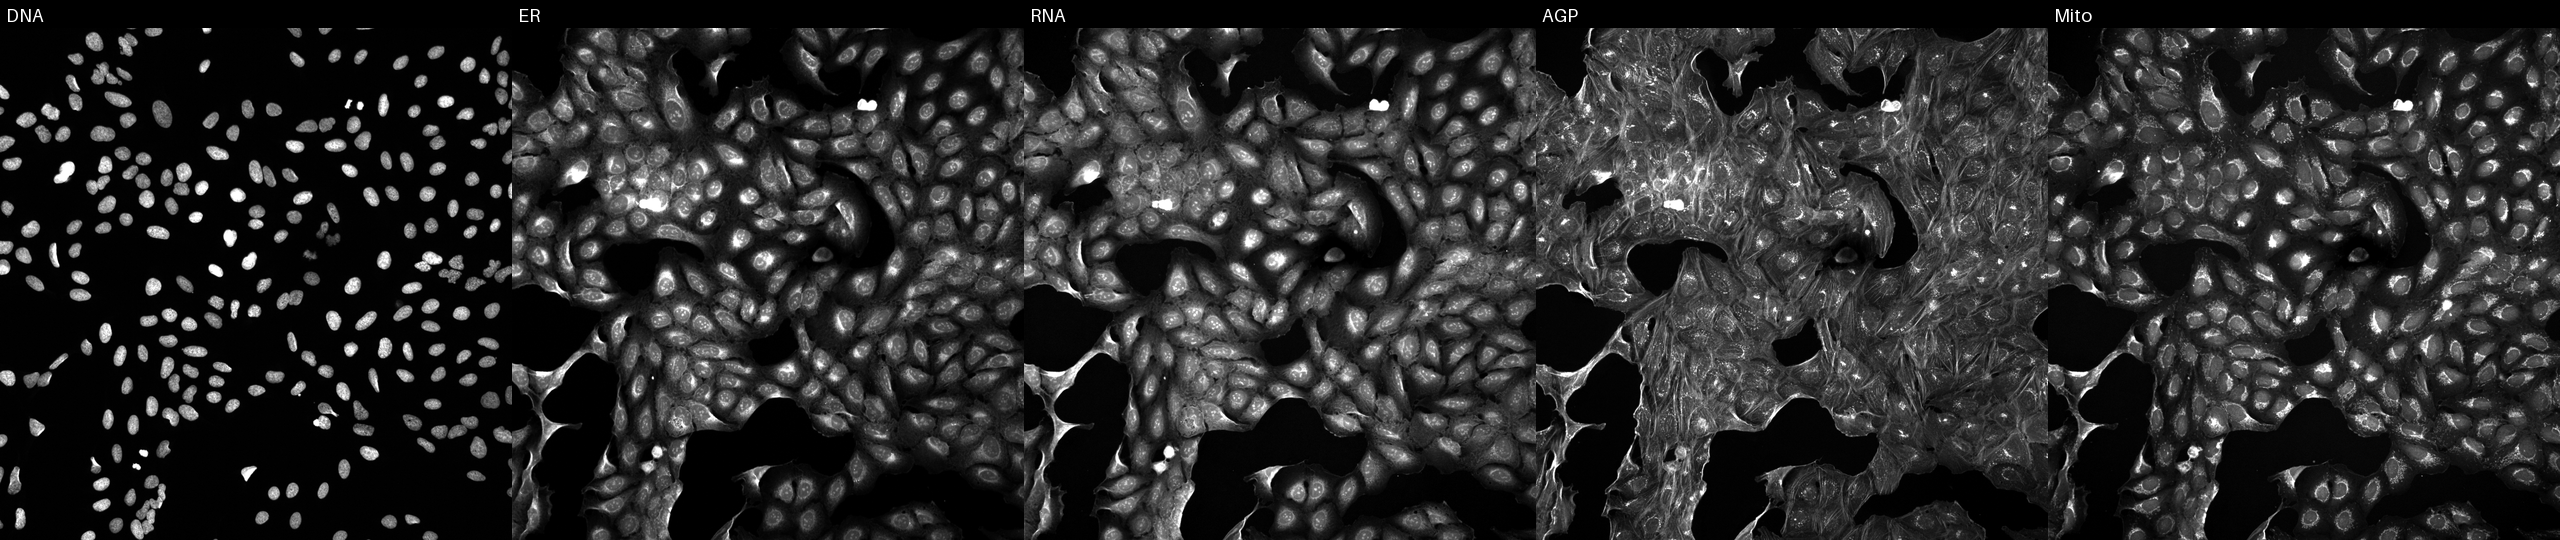
JUMP Cell Painting — TARGET2 plate. U2OS cells exposed to a small-molecule compound (InChIKey UFJGFNHRMPMALC-UHFFFAOYSA-N). The five panels, left to right, show Hoechst 33342, concanavalin A, SYTO 14, phalloidin and WGA, MitoTracker.